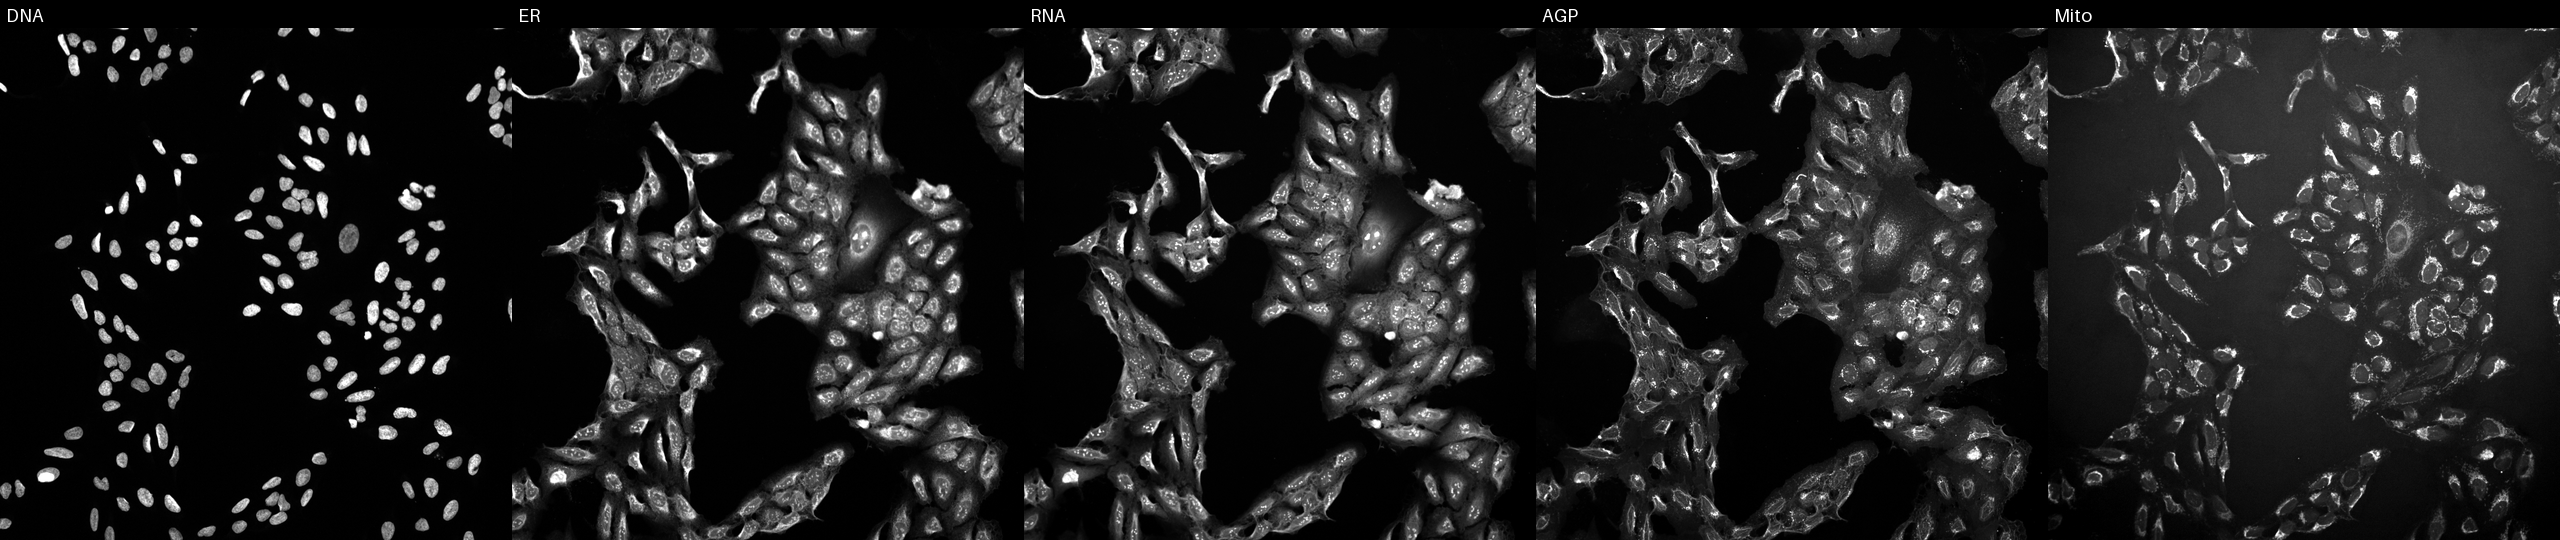
Five-channel Cell Painting image of U2OS cells perturbed with a small-molecule compound (InChIKey TXZPMHLMPKIUGK-UHFFFAOYSA-N) (JUMP id JCP2022_087474). Panels show, left to right, Hoechst 33342, concanavalin A, SYTO 14, phalloidin and WGA, MitoTracker.